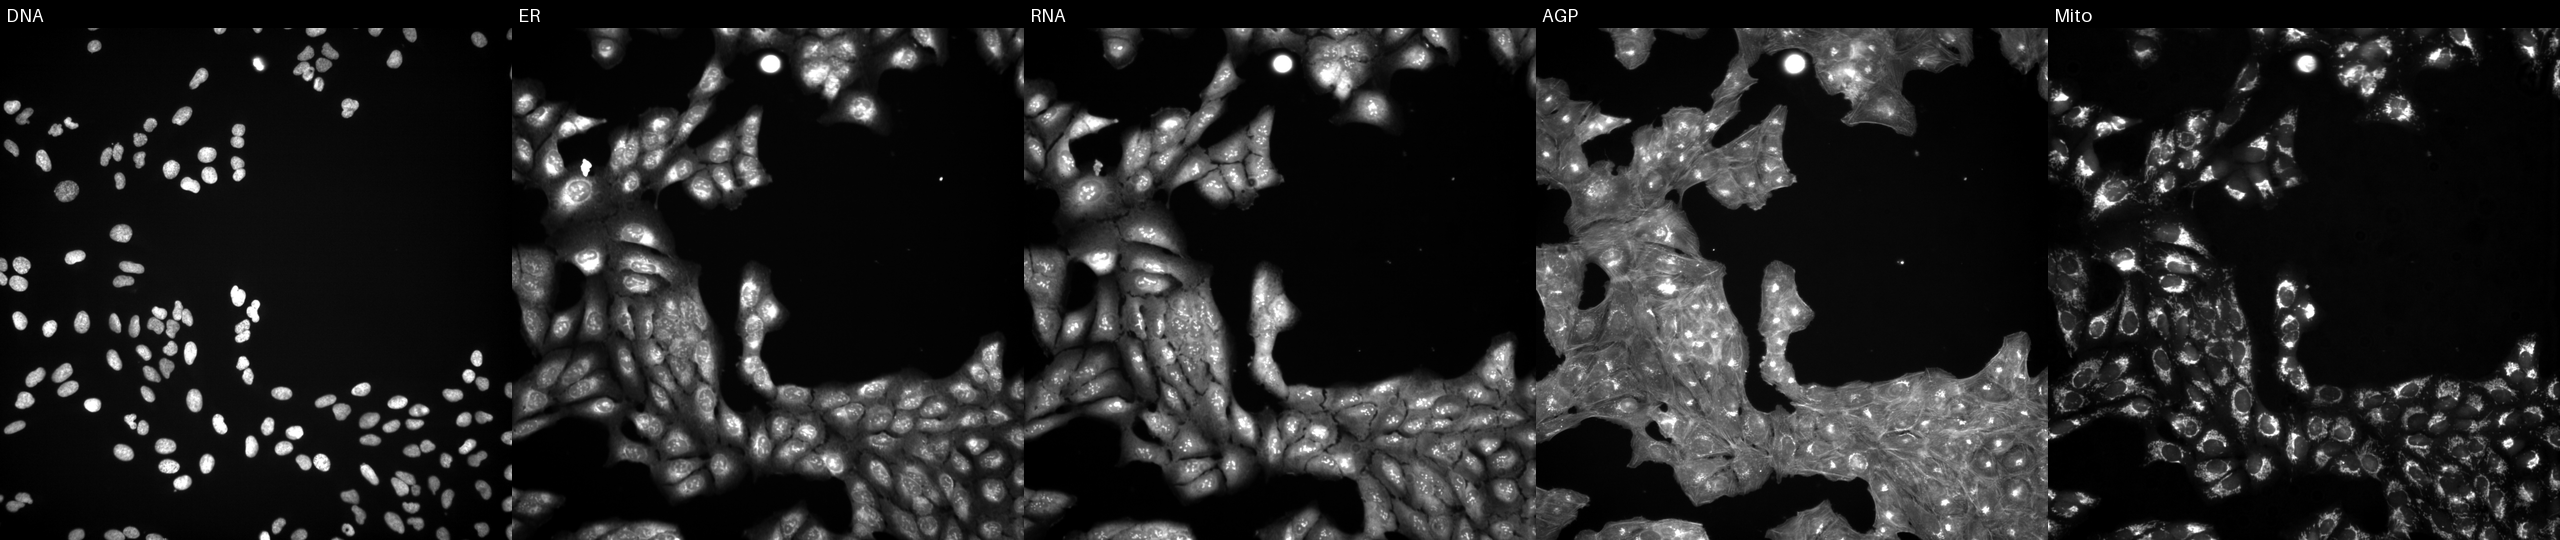
This image strip shows the five Cell Painting channels for a single field of U2OS cells treated with a small-molecule compound (InChIKey PYEFPDQFAZNXLI-UHFFFAOYSA-N) (JUMP id JCP2022_071733). From left to right: DNA (nuclei); ER (endoplasmic reticulum); RNA (nucleoli and cytoplasmic RNA); AGP (actin cytoskeleton, Golgi, and plasma membrane); Mito (mitochondria).